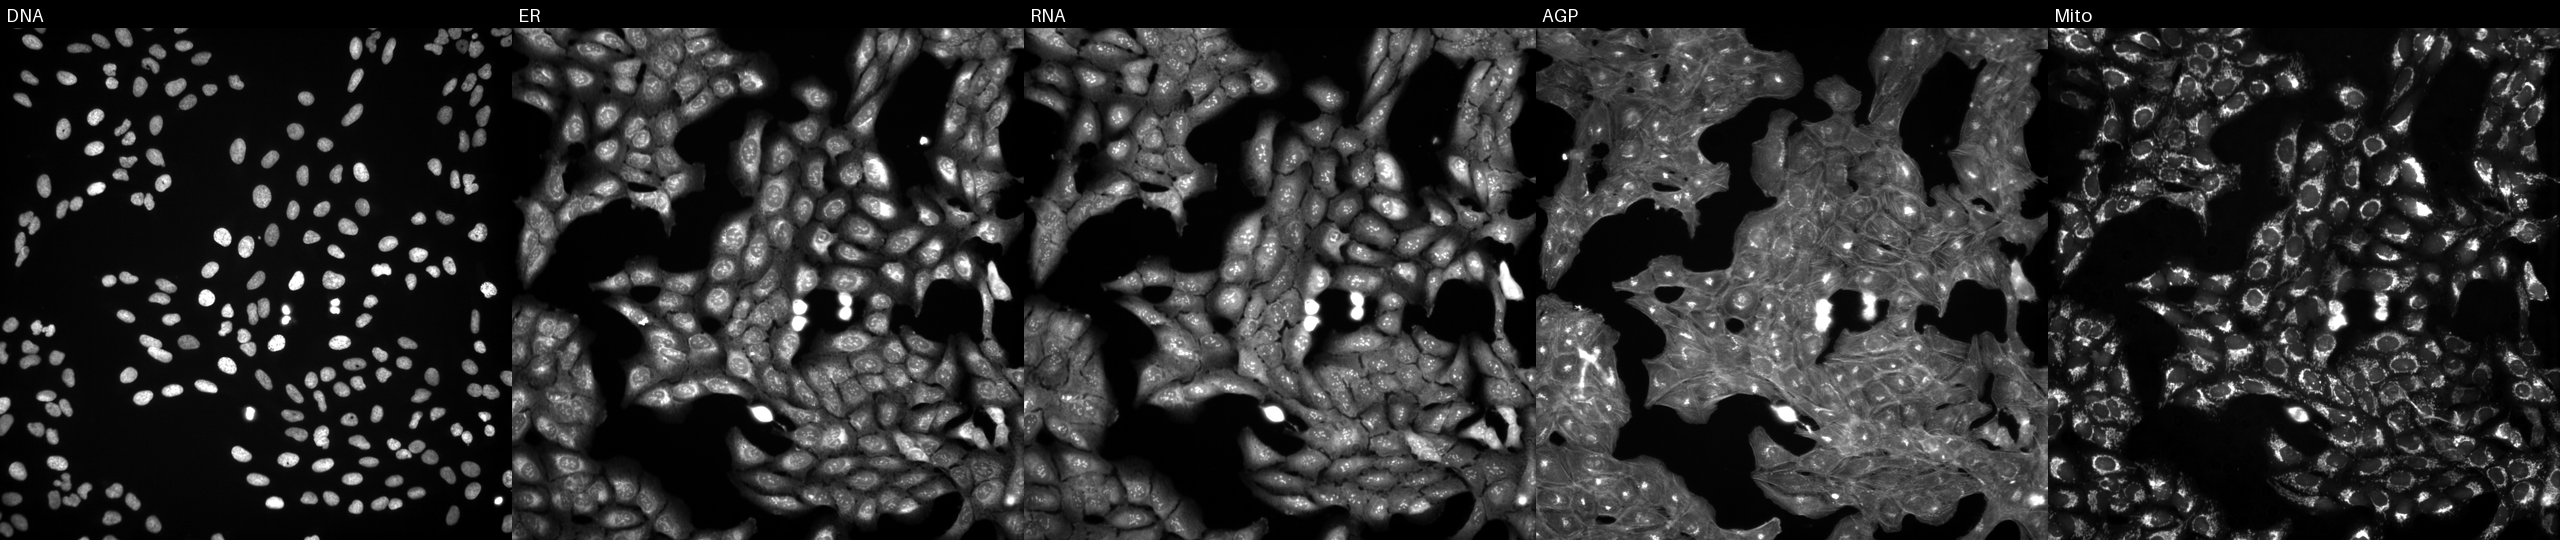
U2OS cells, Cell Painting assay, perturbed with a small-molecule compound (InChIKey WXPNDRBBWZMPQG-UHFFFAOYSA-N) [SMILES: Cc1cc2c(s1)=Nc1ccccc1NC=2N1CCN(C)CC1]. Channels (left→right): DNA (nuclei); ER (endoplasmic reticulum); RNA (nucleoli and cytoplasmic RNA); AGP (actin cytoskeleton, Golgi, and plasma membrane); Mito (mitochondria). Each panel is percentile-stretched 16-bit fluorescence. Source 3, plate JCPQC051, well F23.